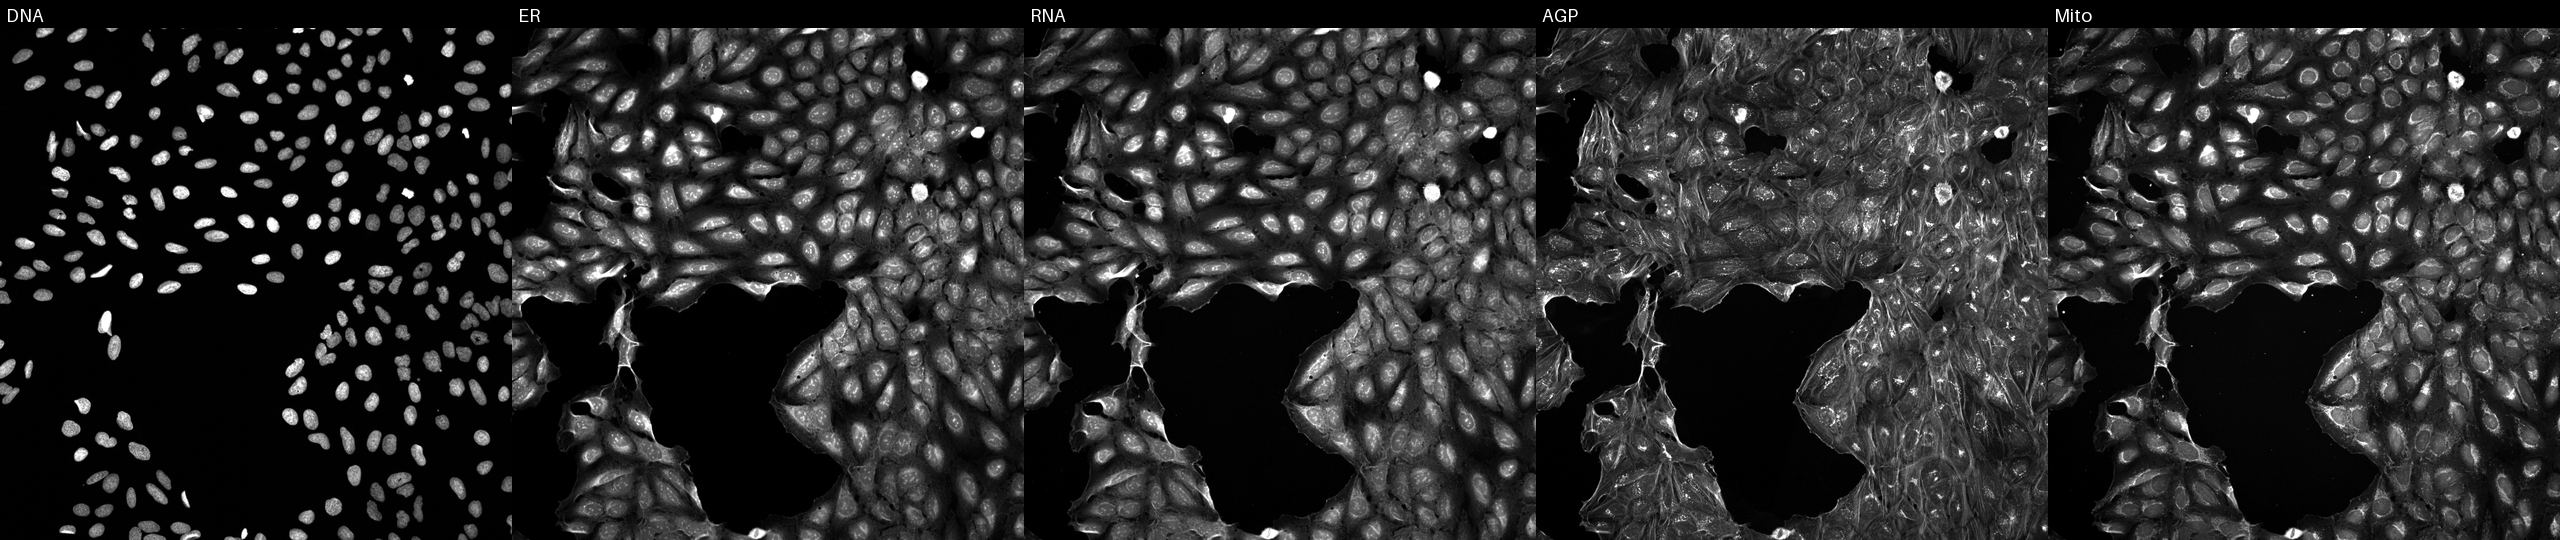
Five-channel Cell Painting image of U2OS cells treated with a small-molecule compound (InChIKey QKQJMJZCPNIELQ-UHFFFAOYSA-N) [SMILES: Cc1cnc(CC2CCN(C(=O)c3ccnn3C)CC2)n1CC1CC1] (JUMP id JCP2022_074063). From left to right: DNA, ER, RNA, AGP, and Mito.